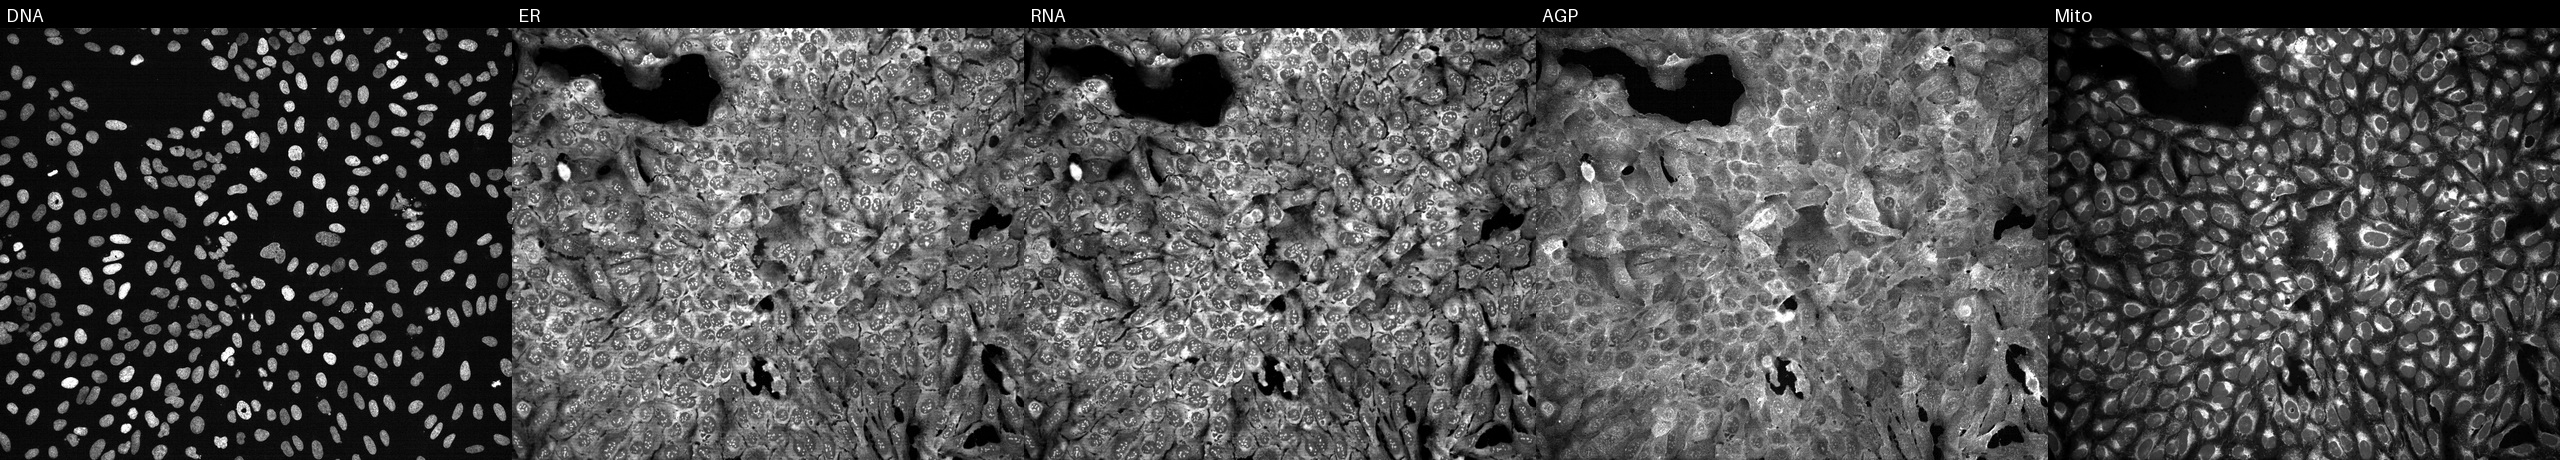
U2OS cells, Cell Painting assay, CRISPR-edited to disrupt GALNT15 (JUMP id JCP2022_802591). From left to right: DNA, ER, RNA, AGP, and Mito. Each panel is percentile-stretched 16-bit fluorescence.